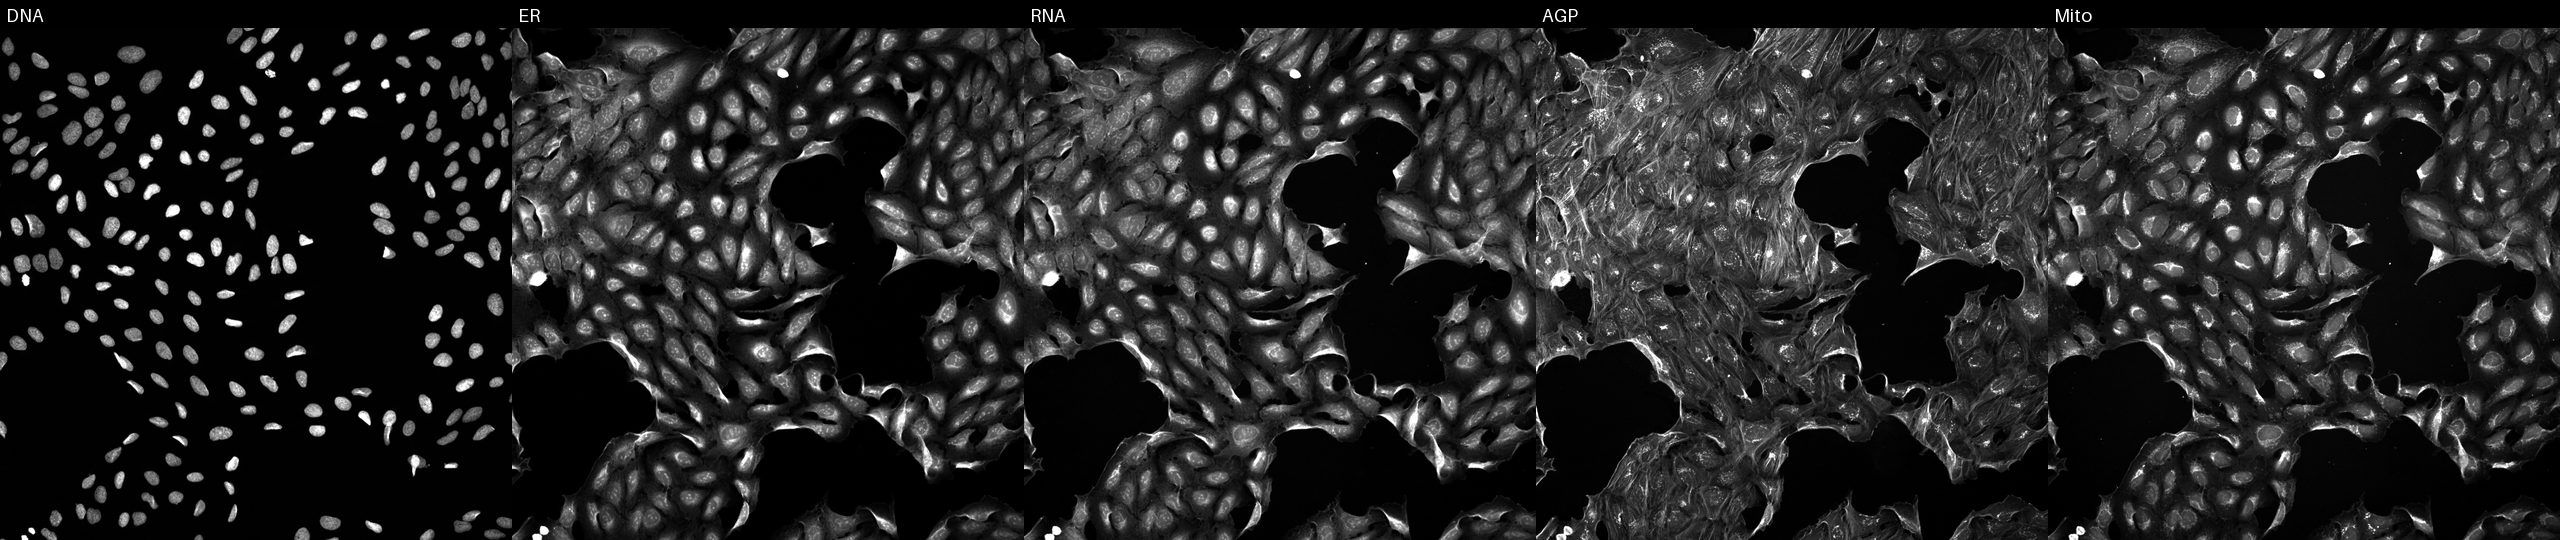
Channels (left→right): DNA, ER, RNA, AGP, and Mito. U2OS osteosarcoma cells treated with a small-molecule compound (InChIKey WAQMJXFARGGIMC-UHFFFAOYSA-N) [SMILES: Cc1cccc(=NCC2CCN(c3nnc(C(F)(F)F)s3)C2)[nH]1] (JUMP id JCP2022_097541). Cell Painting assay, JUMP-CP dataset. Source 5, plate APTJUM106, well B18.